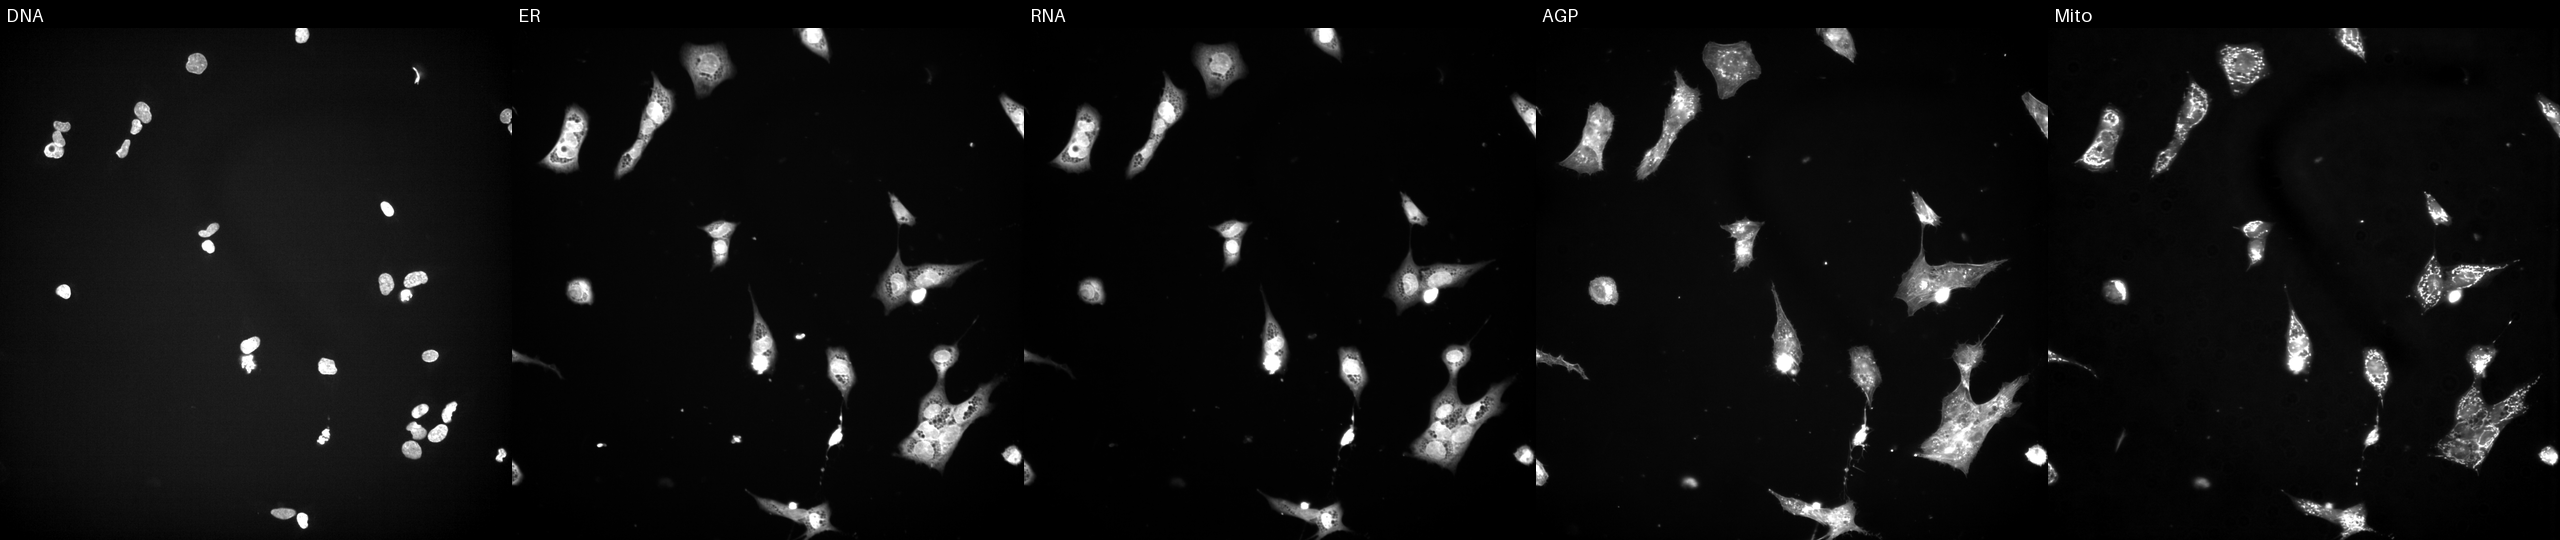
Five-channel Cell Painting image of U2OS cells perturbed with a small-molecule compound (InChIKey XLSYZSRXVVCHLS-UHFFFAOYSA-N) (JUMP id JCP2022_104437). Panels show, left to right, DNA (nuclei); ER (endoplasmic reticulum); RNA (nucleoli and cytoplasmic RNA); AGP (actin cytoskeleton, Golgi, and plasma membrane); Mito (mitochondria). Source 3, plate JCPQC053, well H11.